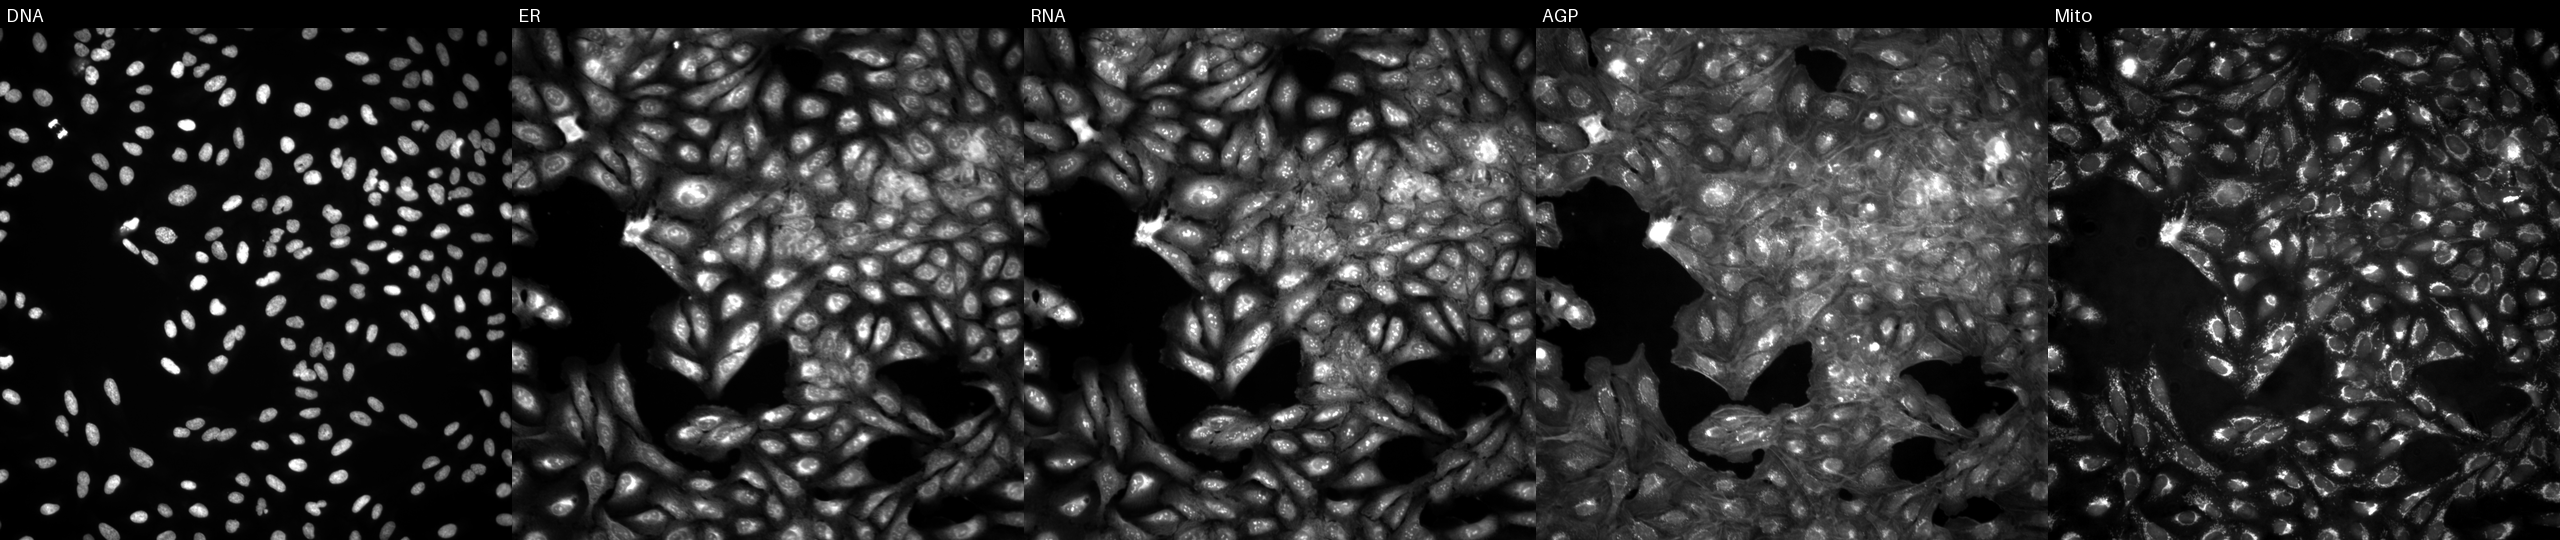
This image strip shows the five Cell Painting channels for a single field of U2OS cells in an empty control well (no perturbation). Channels (left→right): DNA (nuclei); ER (endoplasmic reticulum); RNA (nucleoli and cytoplasmic RNA); AGP (actin cytoskeleton, Golgi, and plasma membrane); Mito (mitochondria). Source 4, plate BR00124793, well A18.